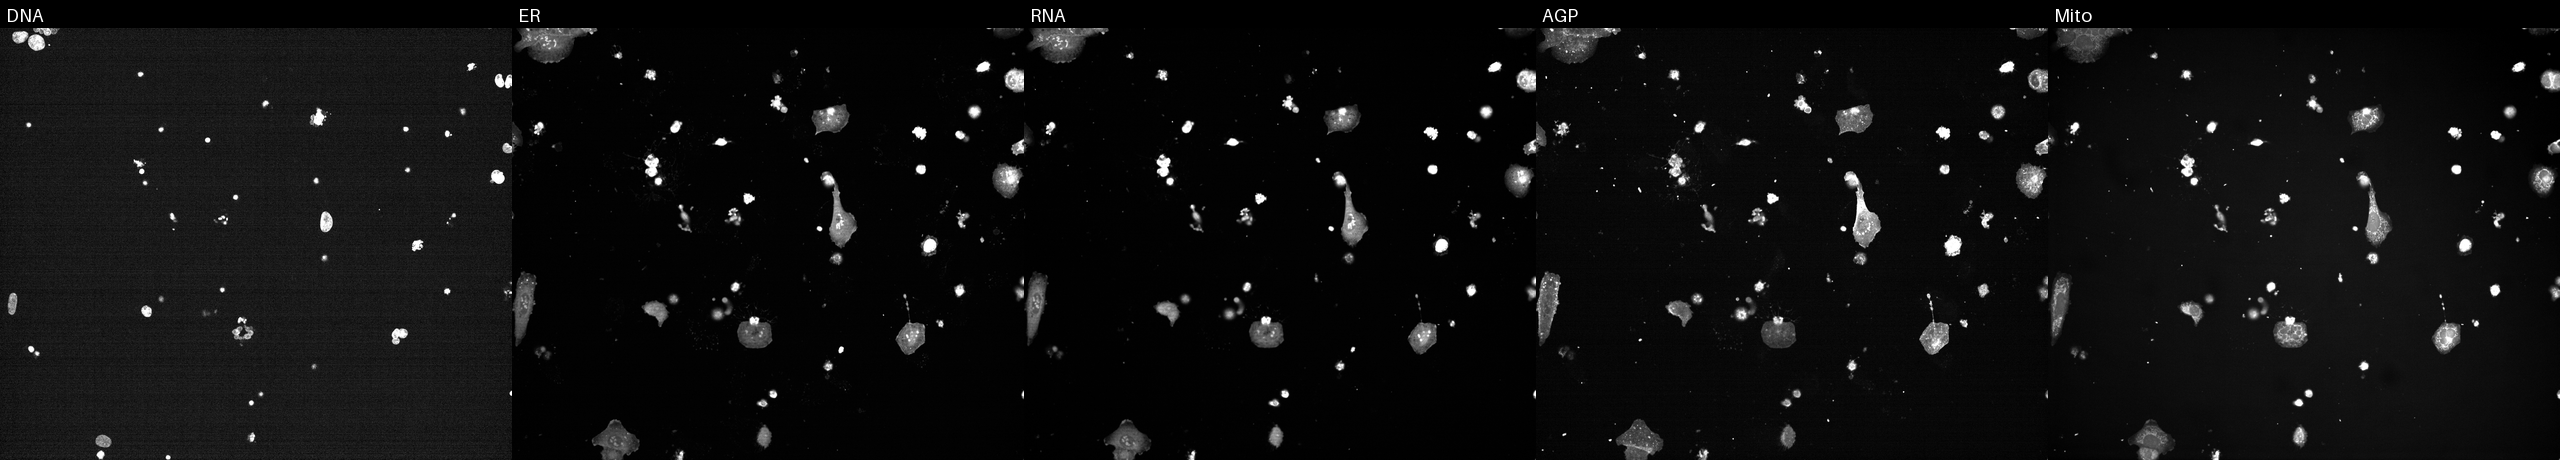
Panels show, left to right, DNA, ER, RNA, AGP, and Mito. U2OS osteosarcoma cells exposed to a small-molecule compound (InChIKey VSVFLGPUZJTBSD-UHFFFAOYSA-N) (JUMP id JCP2022_096054). Cell Painting assay, JUMP-CP dataset. Source 7, plate CP2-SC1-25, well D02.